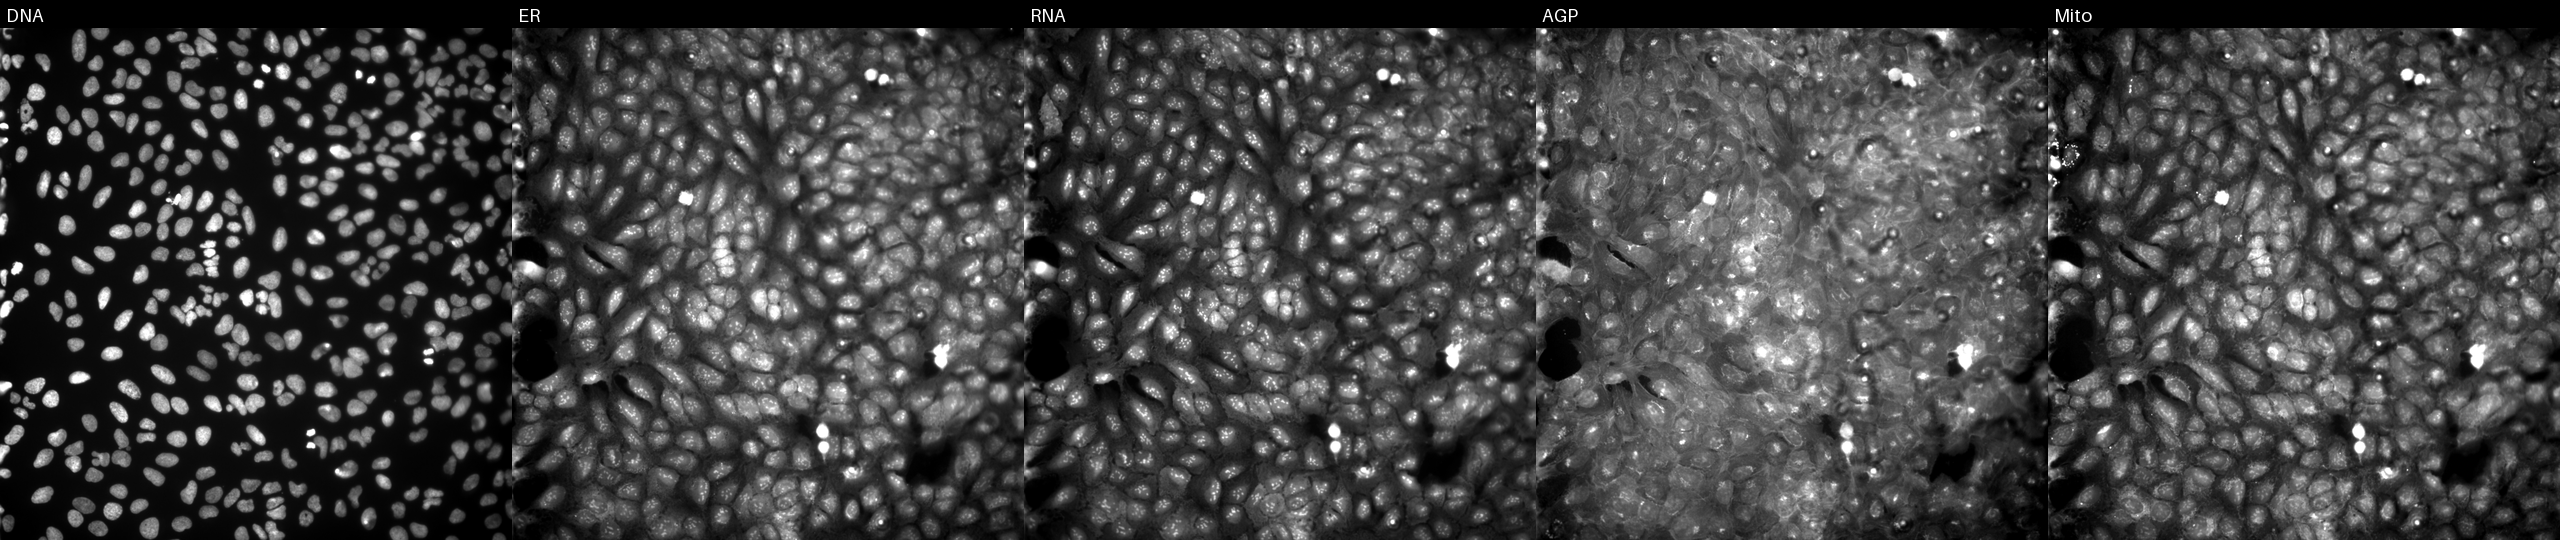
High-content fluorescence microscopy (Cell Painting). Cell line: U2OS. Perturbation: perturbed with a small-molecule compound (InChIKey QBNFLGUHTKBXSS-UHFFFAOYSA-N) (JUMP id JCP2022_072359). The five panels, left to right, show DNA, ER, RNA, AGP, and Mito. Source 9, plate GR00003382, well H20.